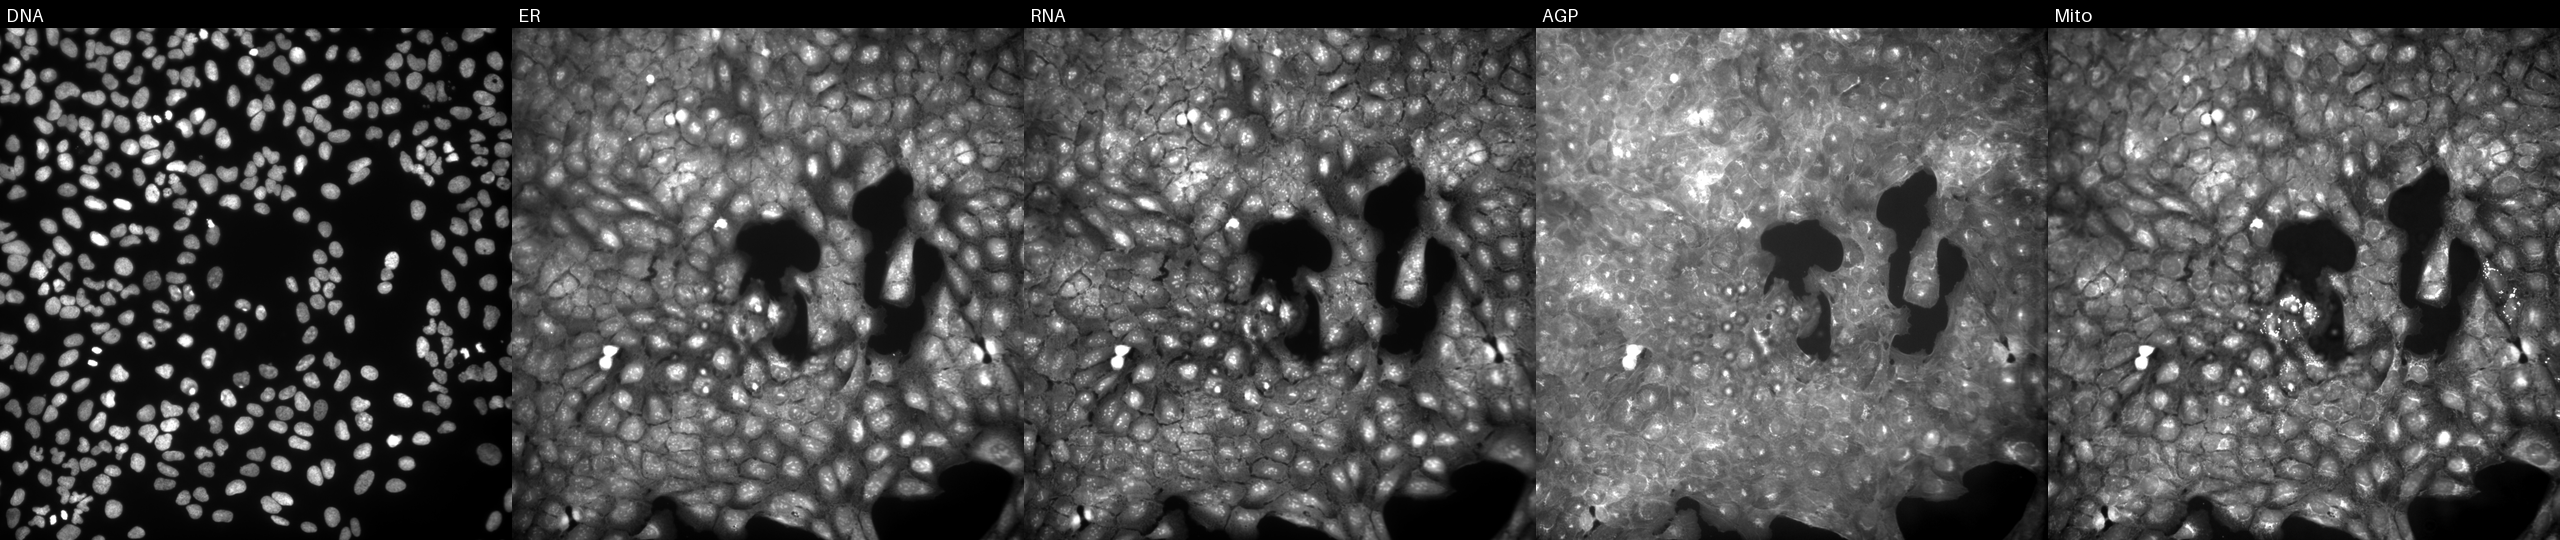
The five panels, left to right, show DNA, ER, RNA, AGP, and Mito. U2OS osteosarcoma cells treated with a small-molecule compound (InChIKey FNIJVKVXDQUCAH-UHFFFAOYSA-N). Cell Painting assay, JUMP-CP dataset.